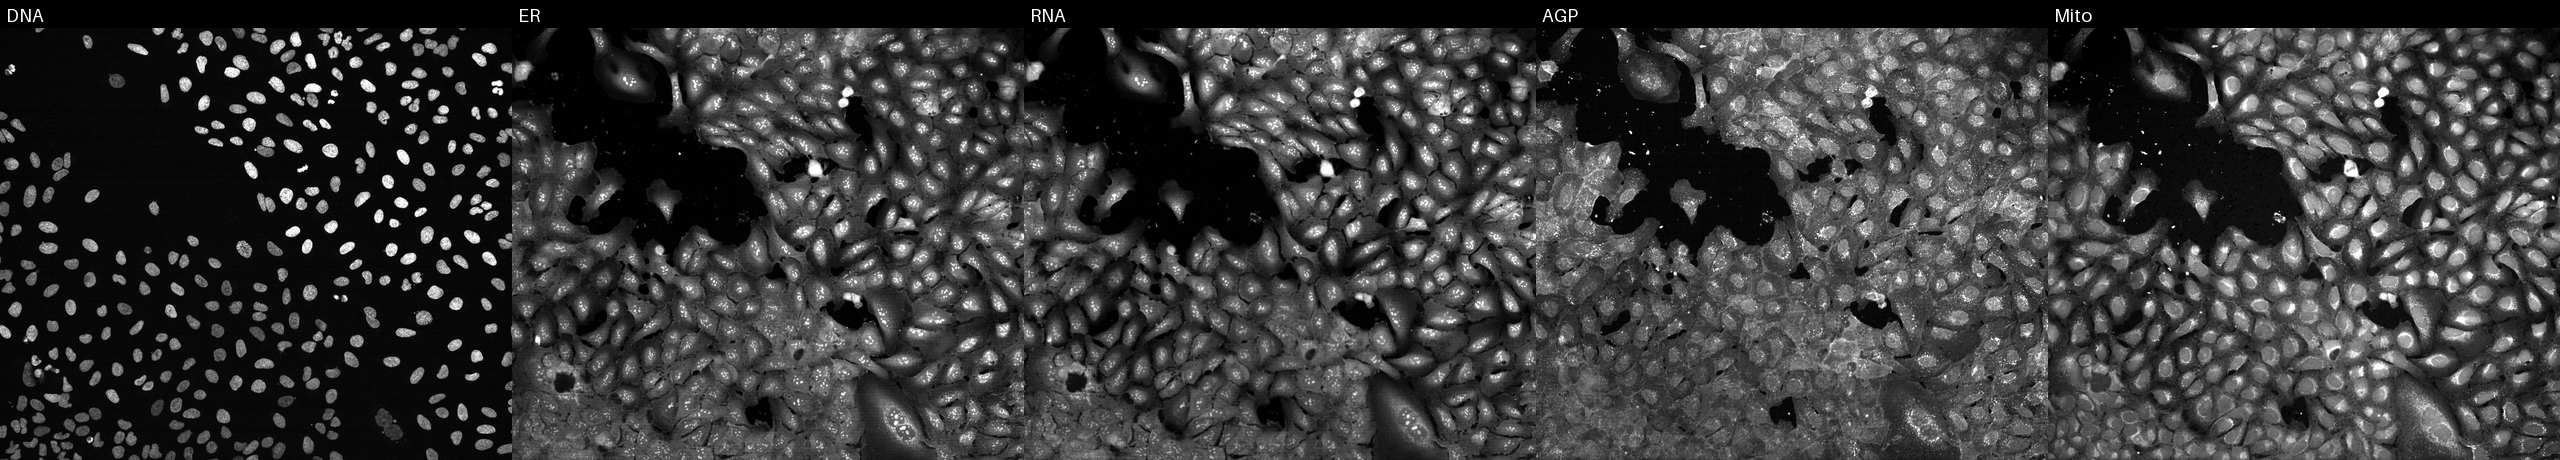
High-content fluorescence microscopy (Cell Painting). Cell line: U2OS. Perturbation: following CRISPR knockout of GNA11. Panels show, left to right, Hoechst 33342, concanavalin A, SYTO 14, phalloidin and WGA, MitoTracker.